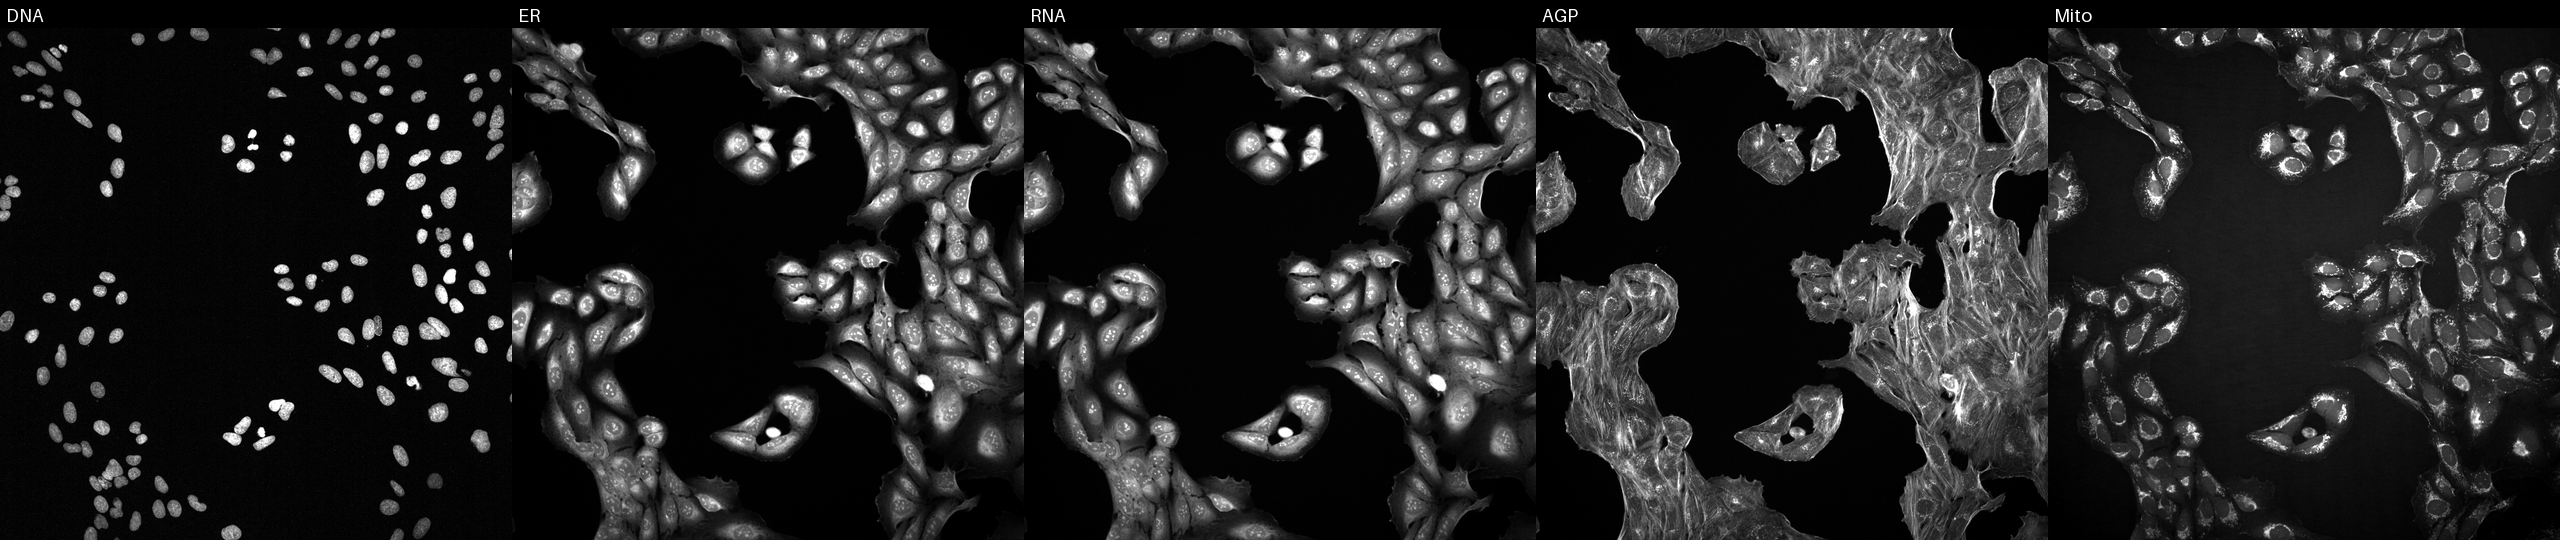
Five-channel Cell Painting image of U2OS cells exposed to DMSO alone as a negative control (JUMP id JCP2022_033924). Channels (left→right): DNA (nuclei); ER (endoplasmic reticulum); RNA (nucleoli and cytoplasmic RNA); AGP (actin cytoskeleton, Golgi, and plasma membrane); Mito (mitochondria).